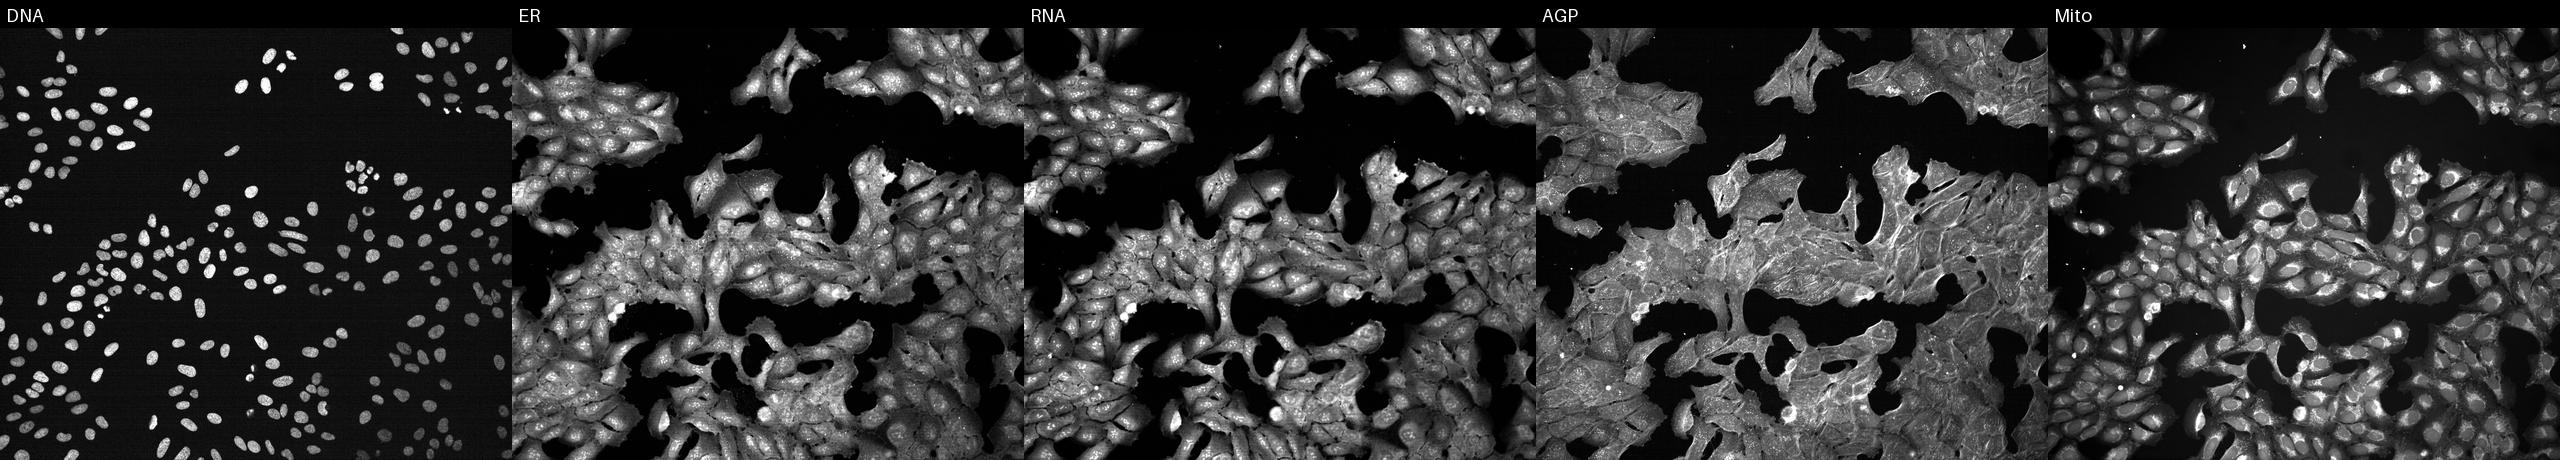
High-content fluorescence microscopy (Cell Painting). Cell line: U2OS. Perturbation: exposed to a small-molecule compound (InChIKey MXJWRABVEGLYDG-UHFFFAOYSA-N). The five panels, left to right, show Hoechst 33342, concanavalin A, SYTO 14, phalloidin and WGA, MitoTracker. Source 7, plate CP3-SC1-25, well I21.